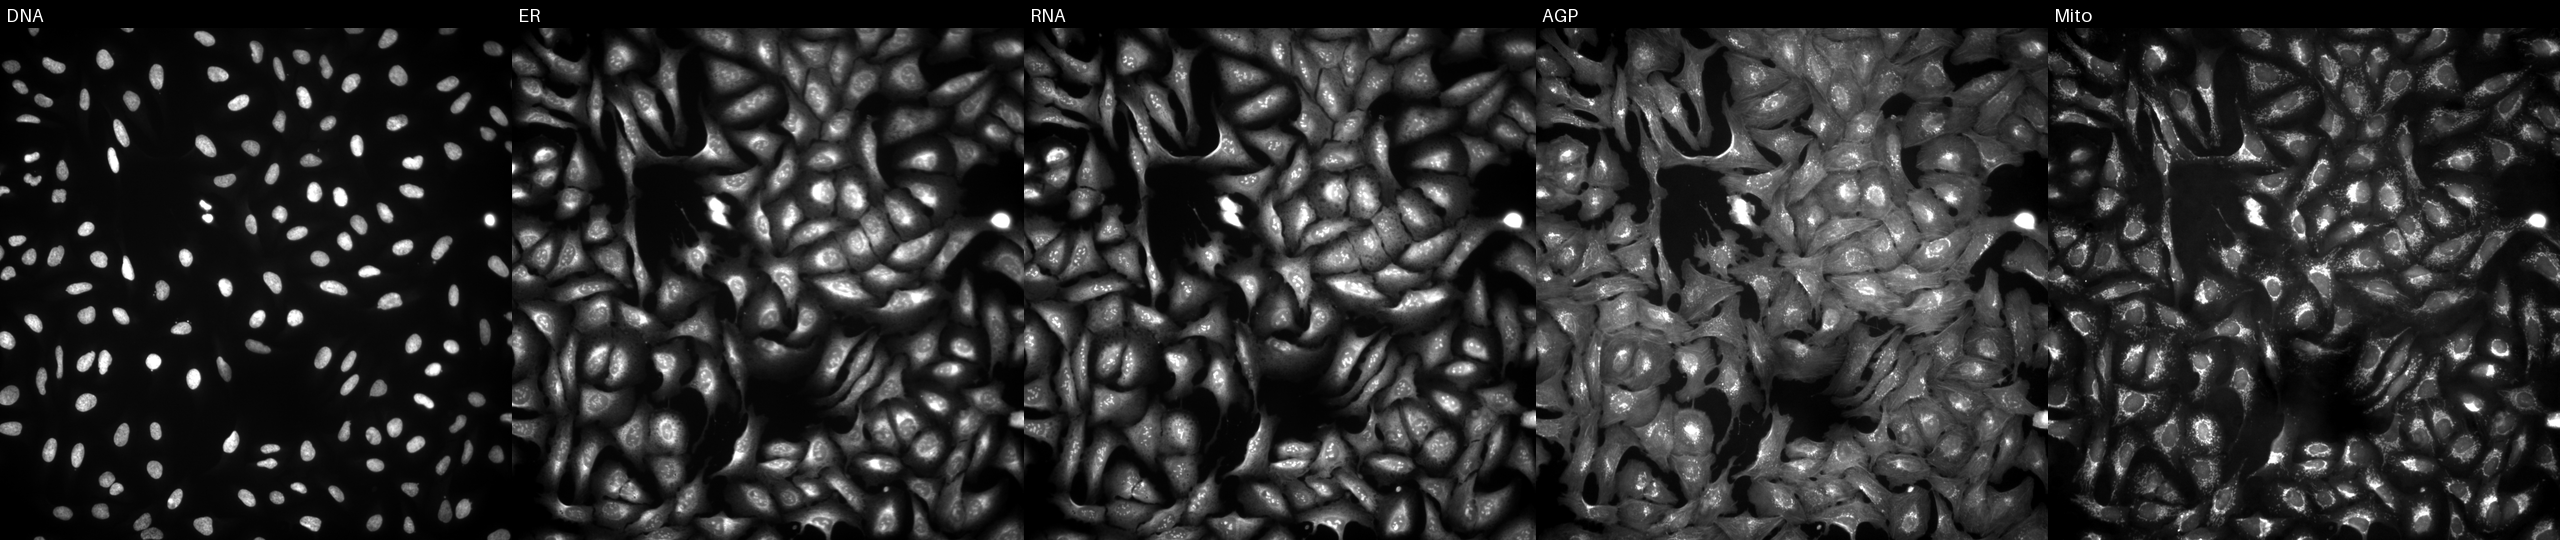
U2OS cells, Cell Painting assay, expressing BFP (ORF negative control). The five panels, left to right, show DNA (nuclei); ER (endoplasmic reticulum); RNA (nucleoli and cytoplasmic RNA); AGP (actin cytoskeleton, Golgi, and plasma membrane); Mito (mitochondria). Each panel is percentile-stretched 16-bit fluorescence.